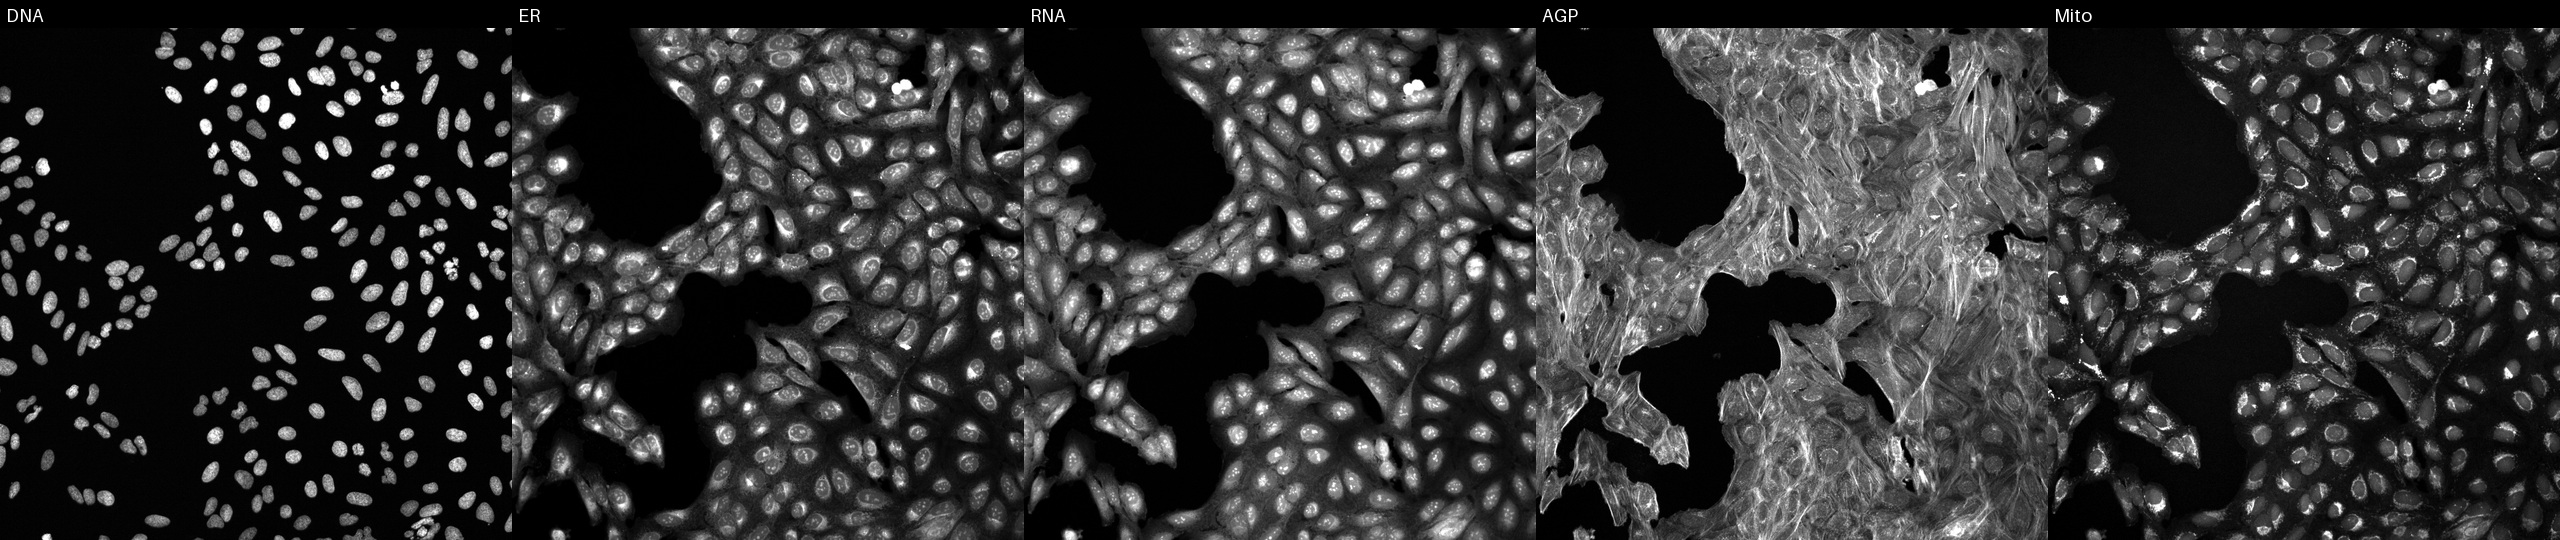
Five-channel Cell Painting image of U2OS cells perturbed with a small-molecule compound (InChIKey RATZLMXRALDSJW-UHFFFAOYSA-N) [SMILES: CCC1(C2=NCCN2)Cc2ccccc2O1] (JUMP id JCP2022_077142). From left to right: Hoechst 33342, concanavalin A, SYTO 14, phalloidin and WGA, MitoTracker.